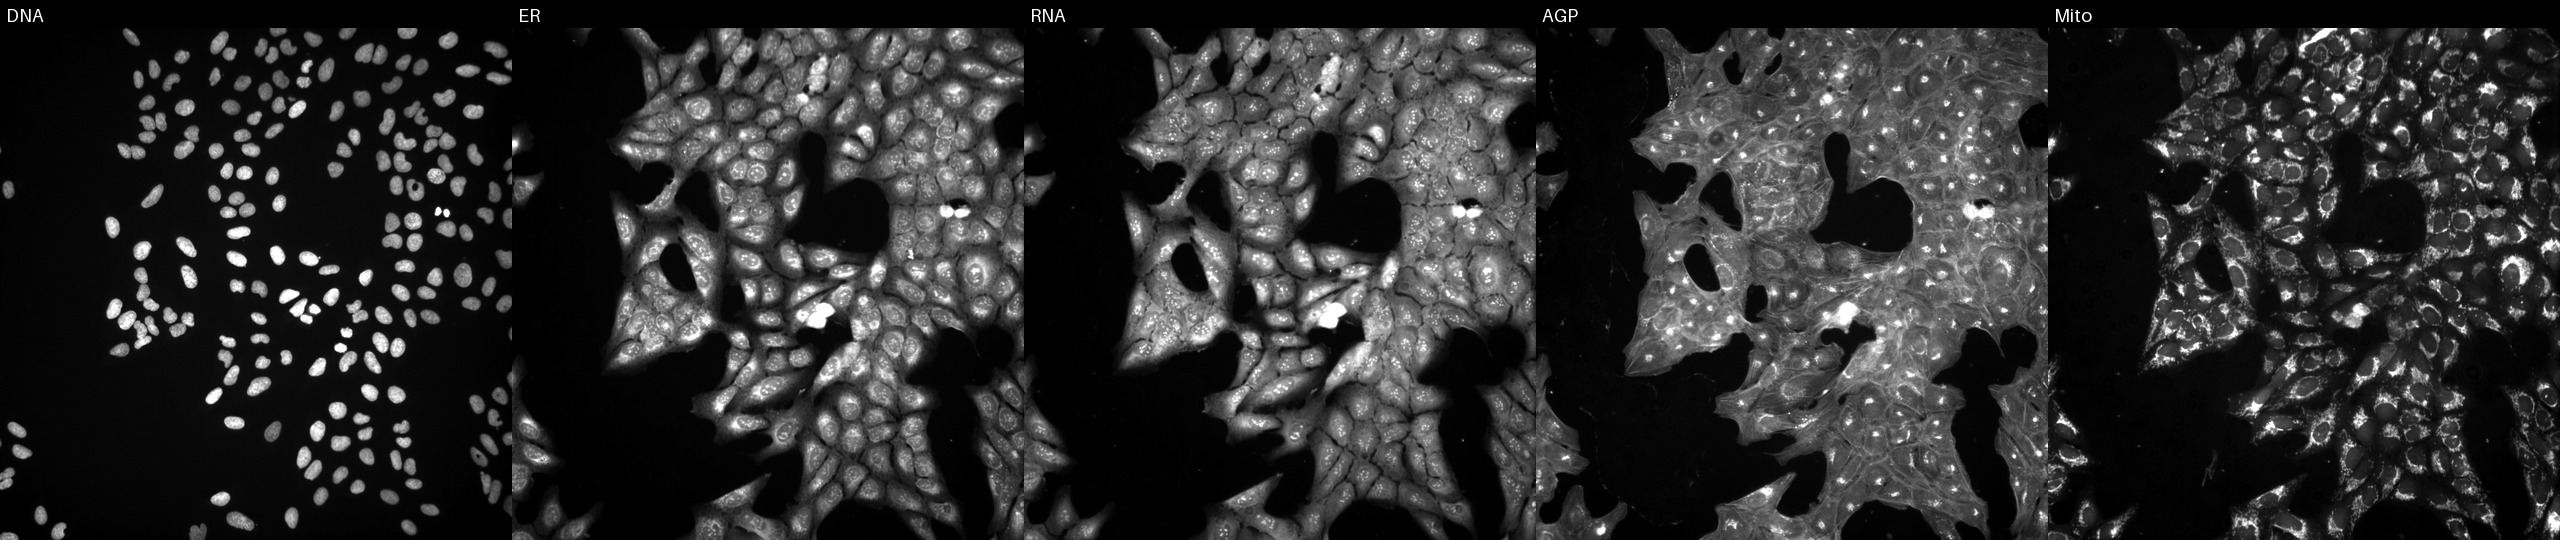
High-content fluorescence microscopy (Cell Painting). Cell line: U2OS. Perturbation: treated with a small-molecule compound. The five panels, left to right, show DNA, ER, RNA, AGP, and Mito.